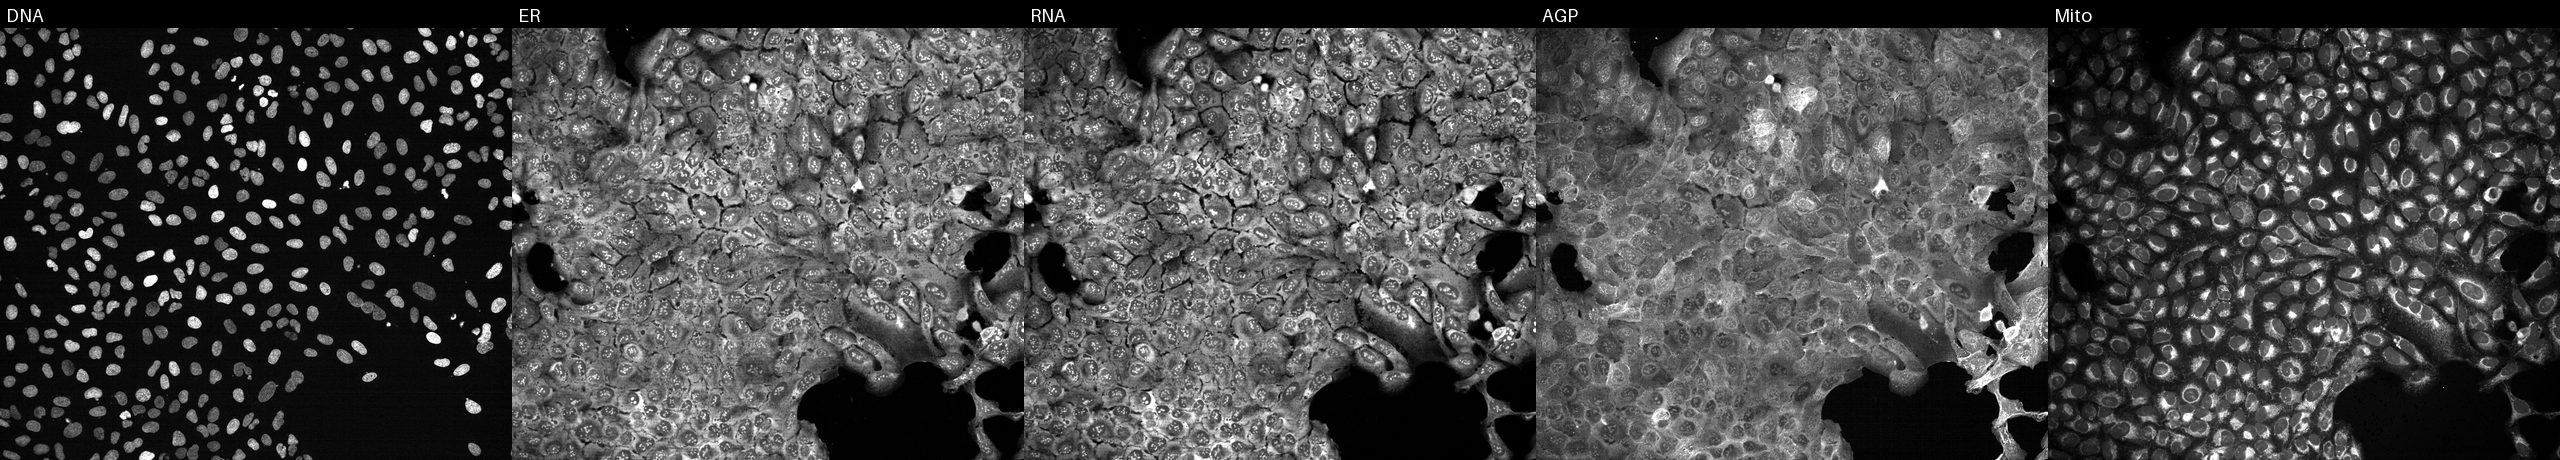
High-content fluorescence microscopy (Cell Painting). Cell line: U2OS. Perturbation: following CRISPR knockout of FGF7 (JUMP id JCP2022_802393). Panels show, left to right, DNA, ER, RNA, AGP, and Mito. Source 13, plate CP-CC9-R2-02, well F12.